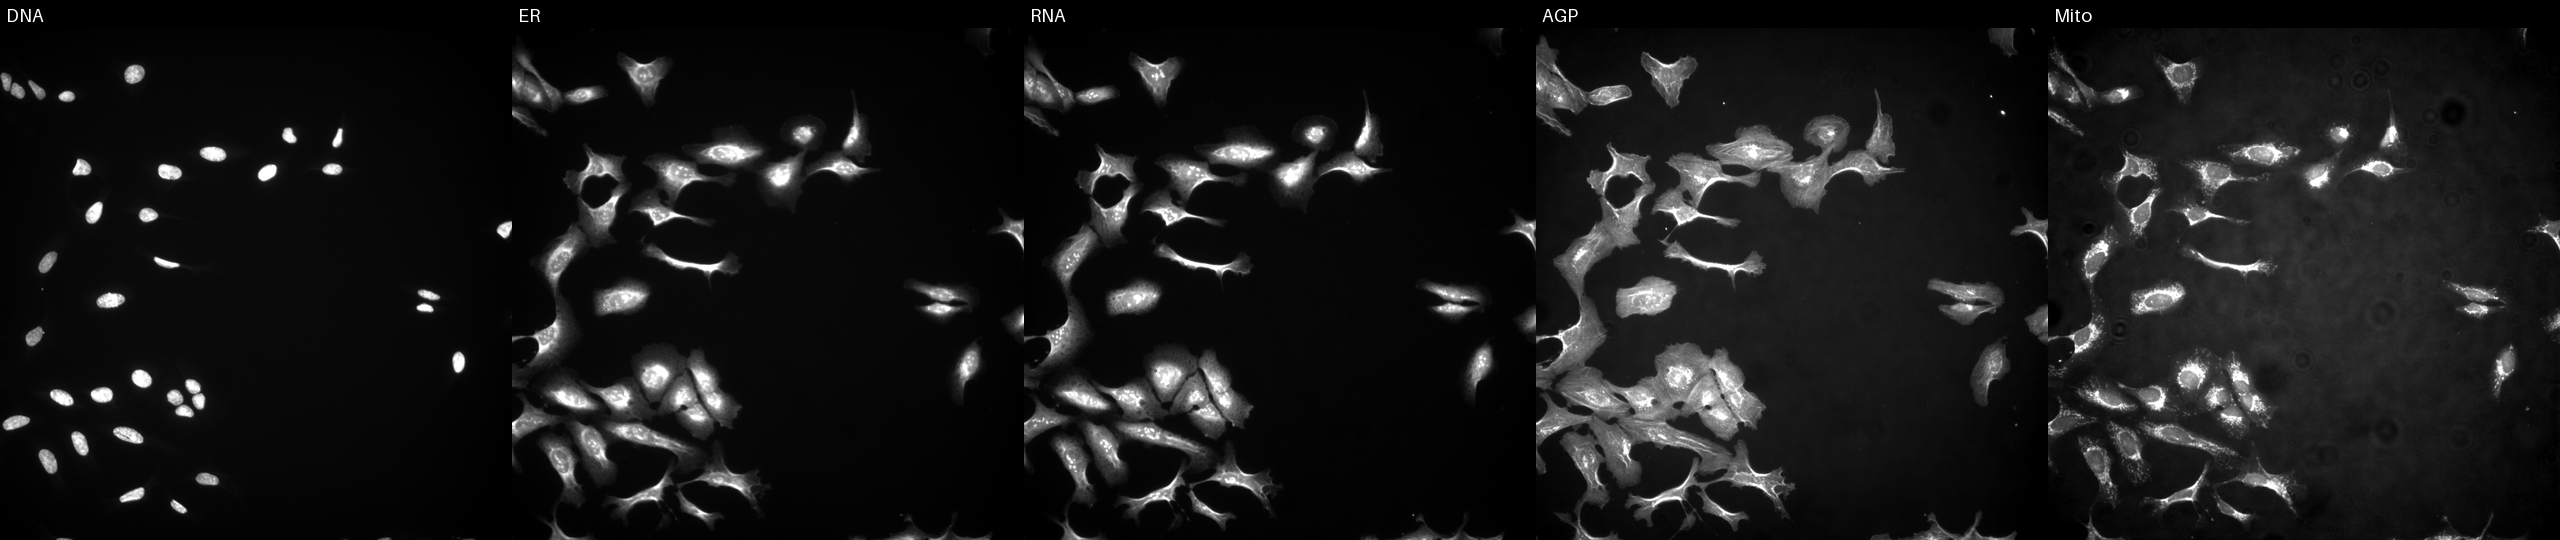
This image strip shows the five Cell Painting channels for a single field of U2OS cells with SAA1 overexpressed (ORF). The five panels, left to right, show DNA (nuclei); ER (endoplasmic reticulum); RNA (nucleoli and cytoplasmic RNA); AGP (actin cytoskeleton, Golgi, and plasma membrane); Mito (mitochondria). Source 4, plate BR00123509, well L12.